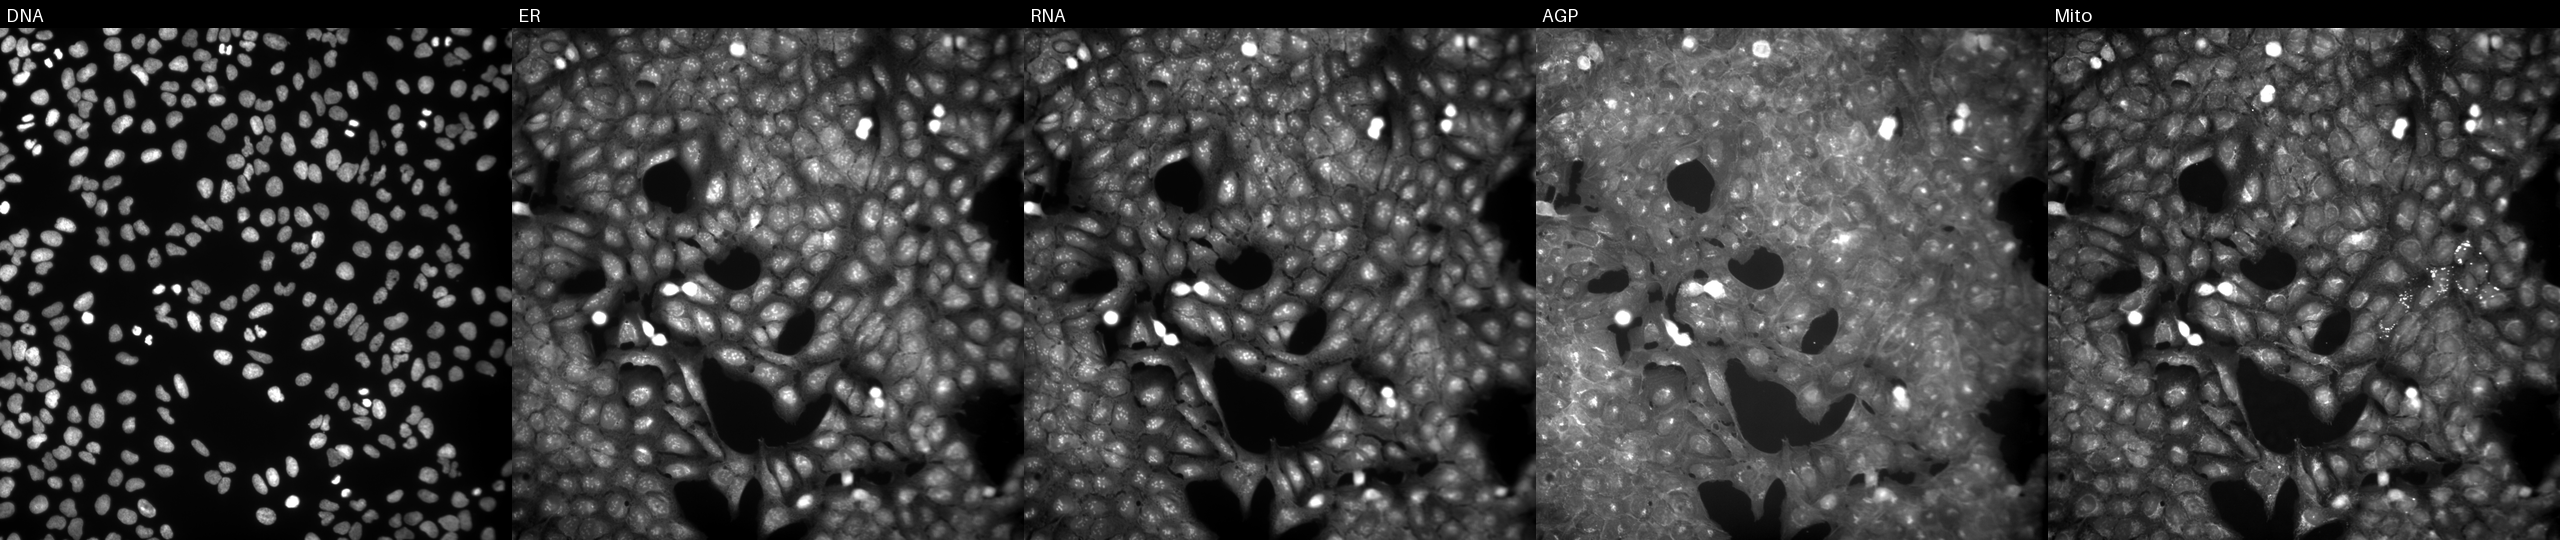
U2OS cells, Cell Painting assay, treated with a small-molecule compound [SMILES: O=C(COc1ccc2ccccc2c1)Nc1ccc(S(=O)(=O)N2CCCCCC2)cc1]. Panels show, left to right, Hoechst 33342, concanavalin A, SYTO 14, phalloidin and WGA, MitoTracker. Each panel is percentile-stretched 16-bit fluorescence.